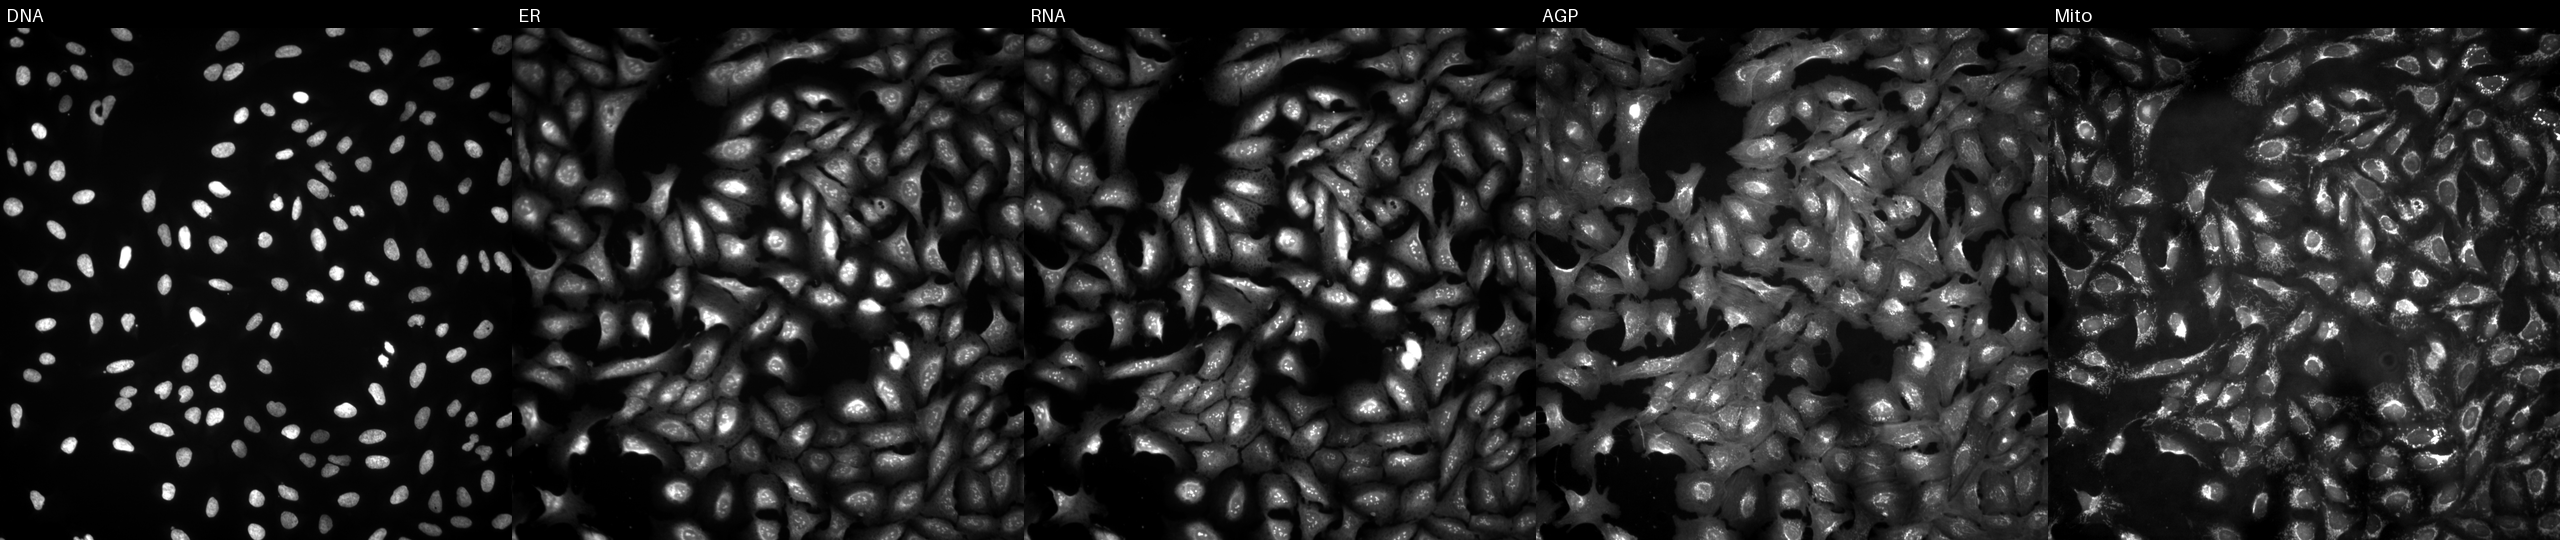
JUMP Cell Painting — ORF plate. U2OS cells with NAGK overexpressed (ORF). From left to right: Hoechst 33342, concanavalin A, SYTO 14, phalloidin and WGA, MitoTracker. Source 4, plate BR00121543, well P03.